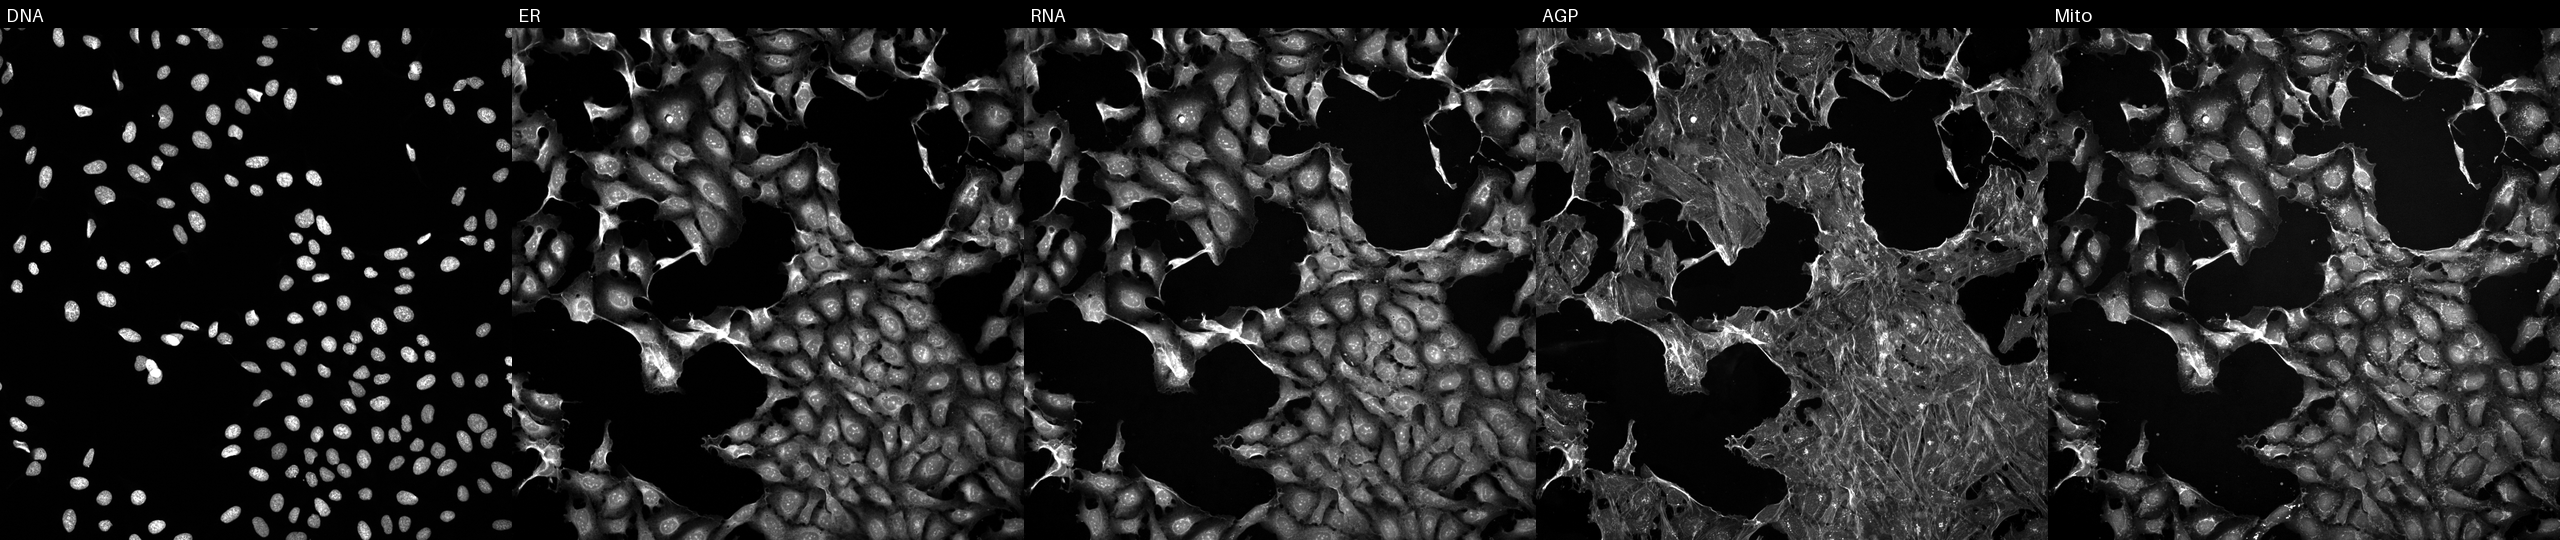
Panels show, left to right, DNA (nuclei); ER (endoplasmic reticulum); RNA (nucleoli and cytoplasmic RNA); AGP (actin cytoskeleton, Golgi, and plasma membrane); Mito (mitochondria). U2OS osteosarcoma cells exposed to the positive-control compound FK-866 (JUMP id JCP2022_046054). Cell Painting assay, JUMP-CP dataset. Source 5, plate ACPJUM032, well H04.